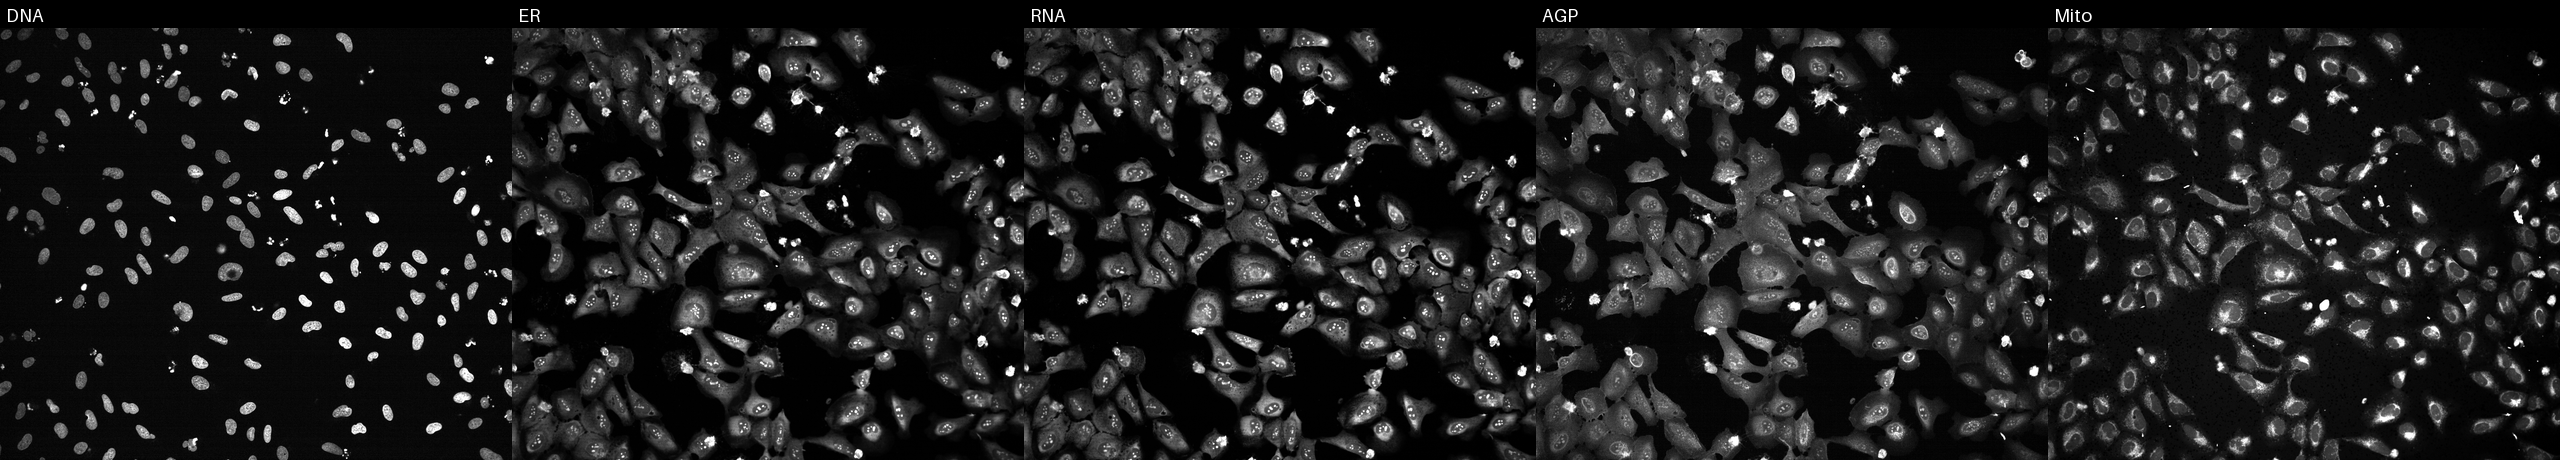
This image strip shows the five Cell Painting channels for a single field of U2OS cells treated with TC-S-7004 (positive-control compound) (JUMP id JCP2022_012818). From left to right: DNA (nuclei); ER (endoplasmic reticulum); RNA (nucleoli and cytoplasmic RNA); AGP (actin cytoskeleton, Golgi, and plasma membrane); Mito (mitochondria).